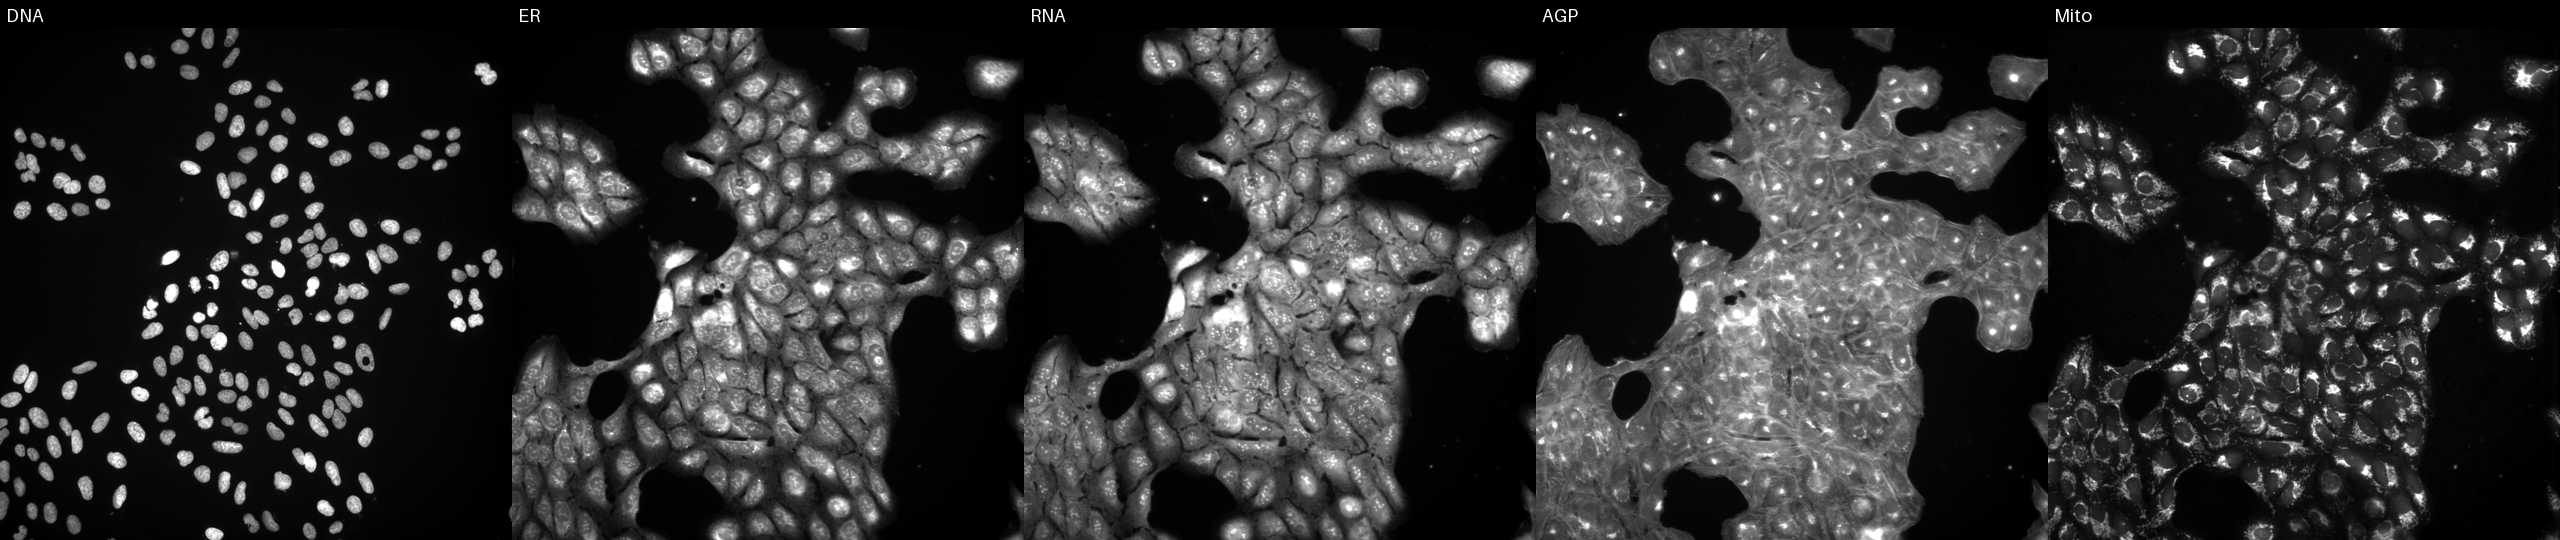
JUMP Cell Painting — COMPOUND plate. U2OS cells exposed to a small-molecule compound (InChIKey UWJCNBVLHMBKJR-UHFFFAOYSA-N). From left to right: DNA, ER, RNA, AGP, and Mito. Source 3, plate BR5867b3, well G20.